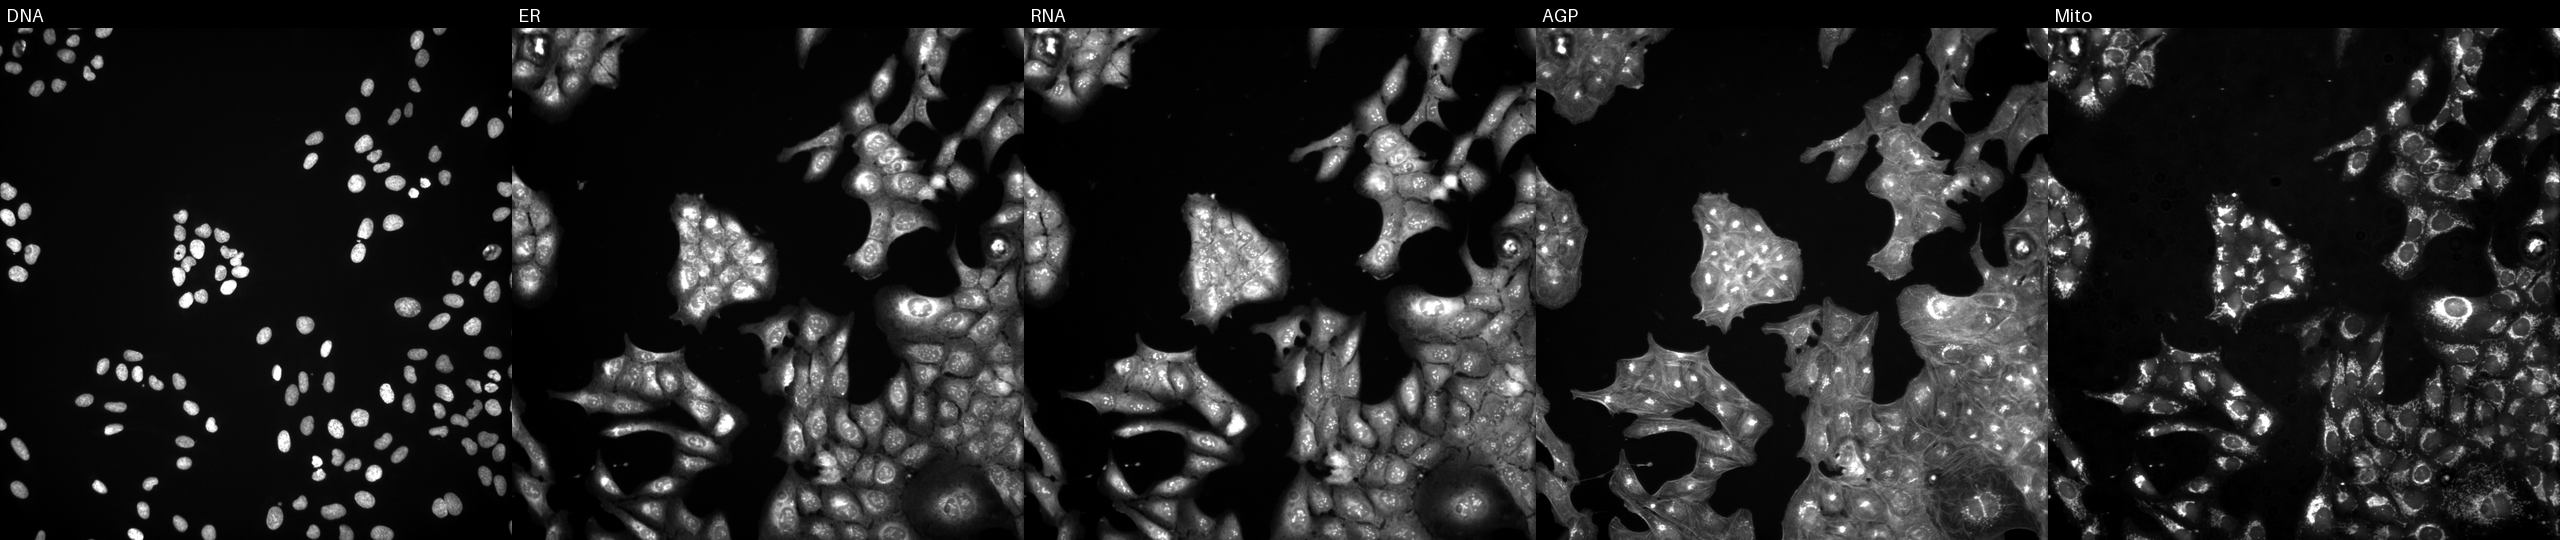
This image strip shows the five Cell Painting channels for a single field of U2OS cells exposed to DMSO alone as a negative control. Channels (left→right): DNA (nuclei); ER (endoplasmic reticulum); RNA (nucleoli and cytoplasmic RNA); AGP (actin cytoskeleton, Golgi, and plasma membrane); Mito (mitochondria).